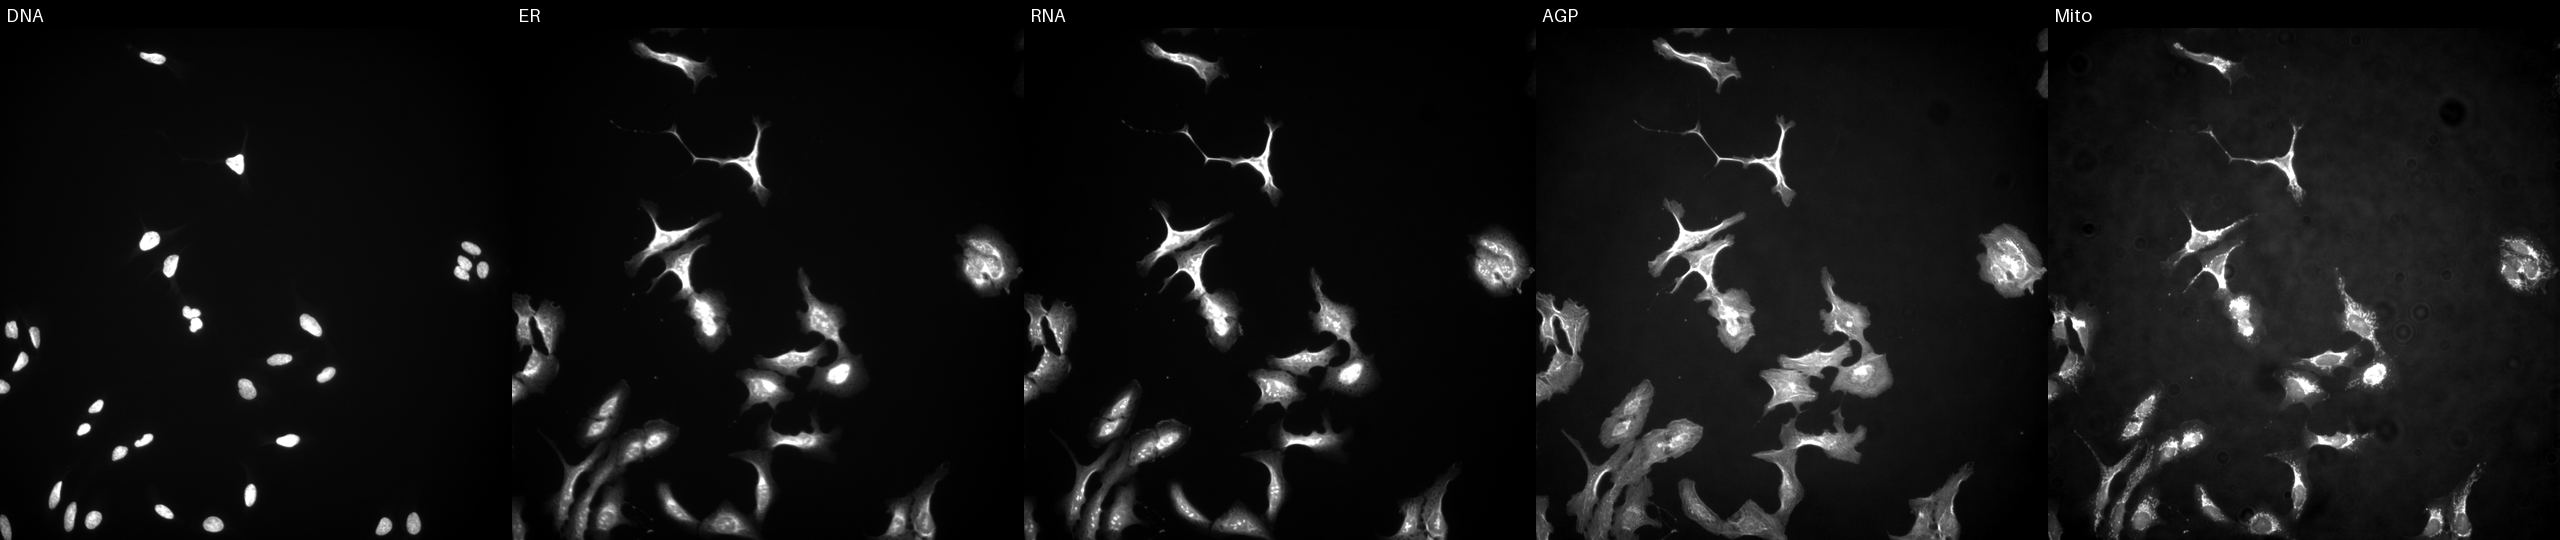
High-content fluorescence microscopy (Cell Painting). Cell line: U2OS. Perturbation: transduced with an ORF construct for GORASP1. The five panels, left to right, show DNA (nuclei); ER (endoplasmic reticulum); RNA (nucleoli and cytoplasmic RNA); AGP (actin cytoskeleton, Golgi, and plasma membrane); Mito (mitochondria).